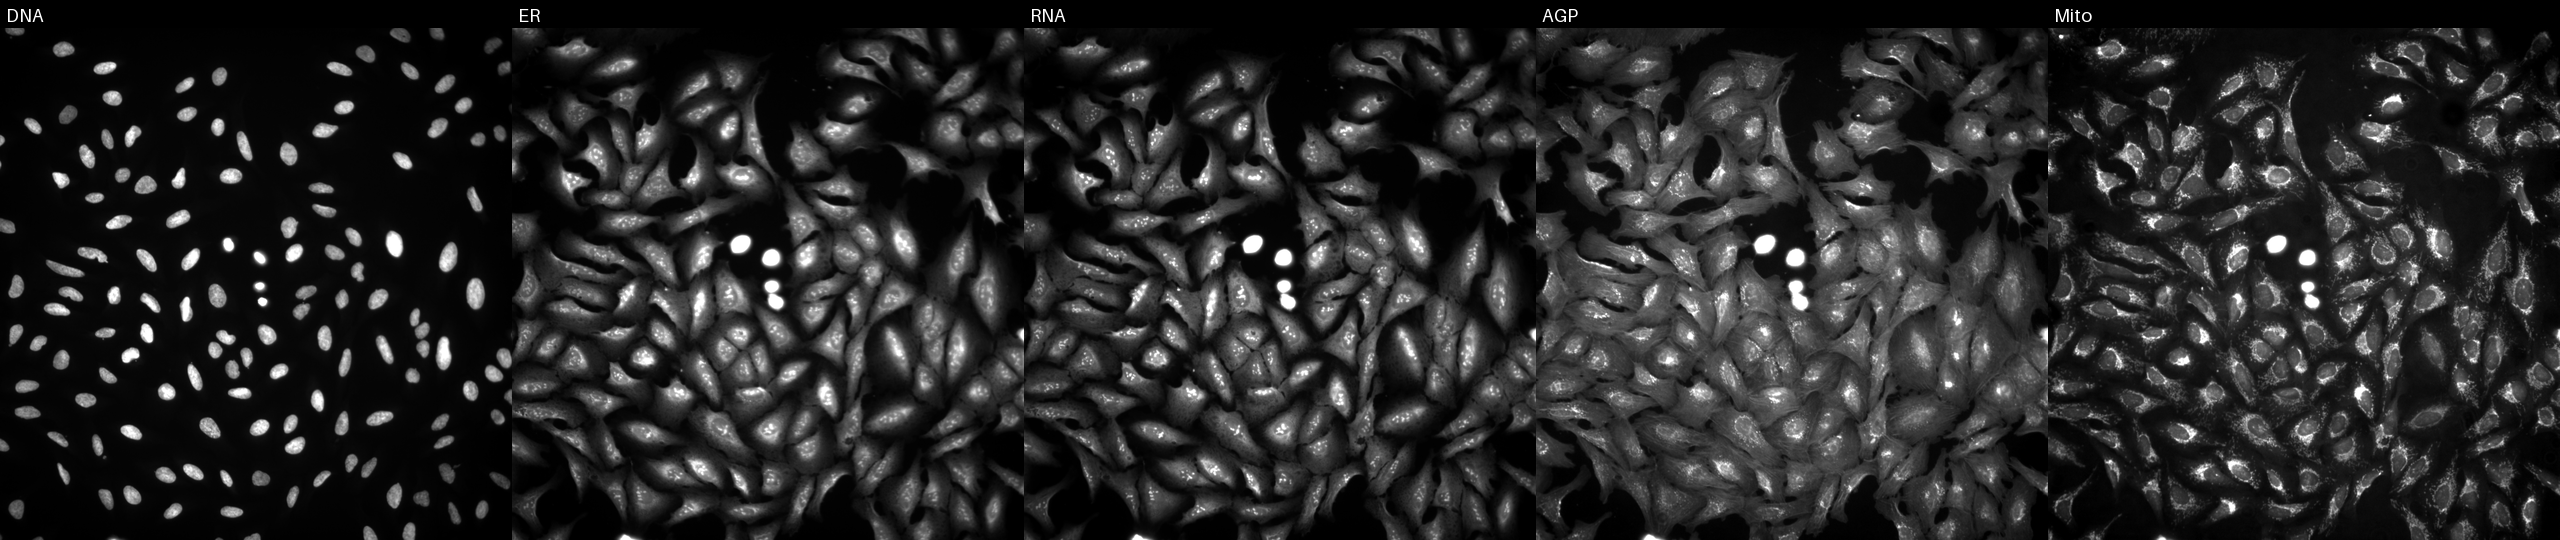
U2OS cells, Cell Painting assay, overexpressing WDR83OS via ORF transduction (JUMP id JCP2022_903099). Channels (left→right): DNA, ER, RNA, AGP, and Mito. Each panel is percentile-stretched 16-bit fluorescence.